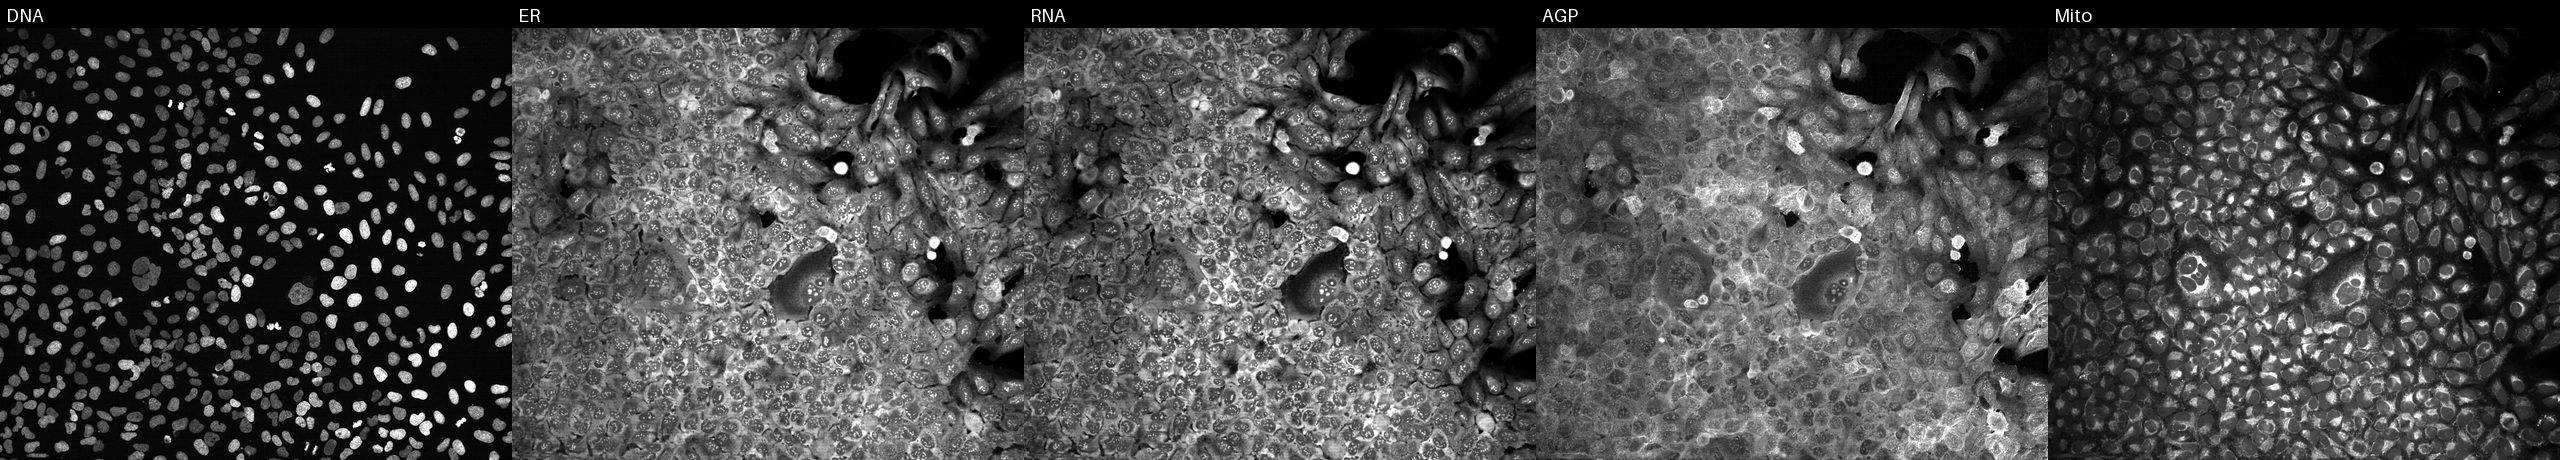
Panels show, left to right, DNA, ER, RNA, AGP, and Mito. U2OS osteosarcoma cells with a non-targeting CRISPR guide (negative control) (JUMP id JCP2022_800002). Cell Painting assay, JUMP-CP dataset.